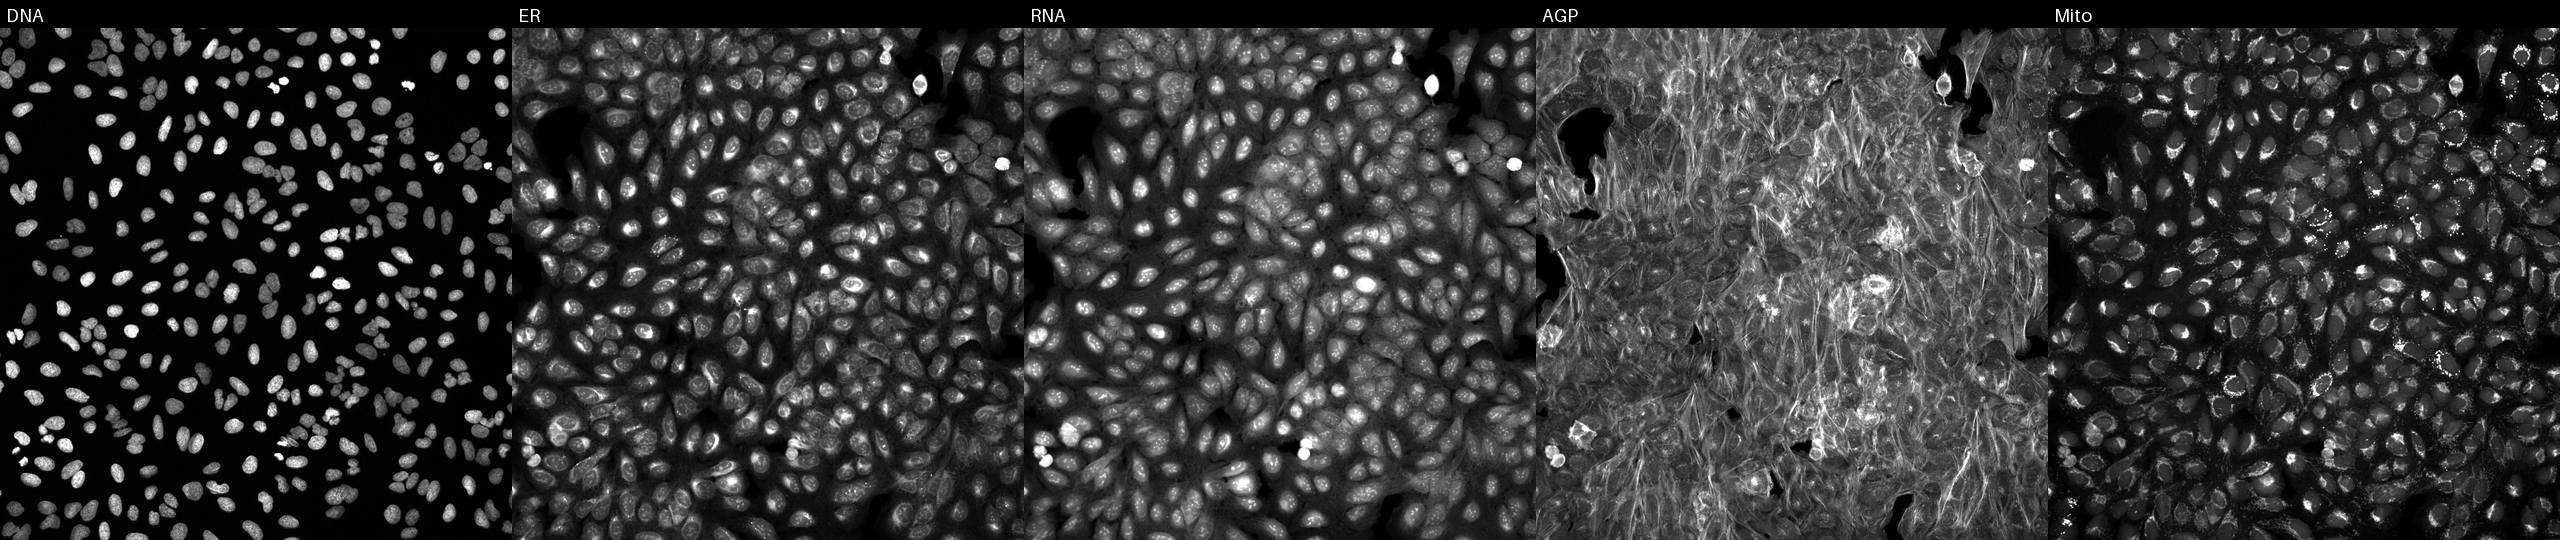
From left to right: DNA (nuclei); ER (endoplasmic reticulum); RNA (nucleoli and cytoplasmic RNA); AGP (actin cytoskeleton, Golgi, and plasma membrane); Mito (mitochondria). U2OS osteosarcoma cells treated with TC-S-7004 (positive-control compound) (JUMP id JCP2022_012818). Cell Painting assay, JUMP-CP dataset.